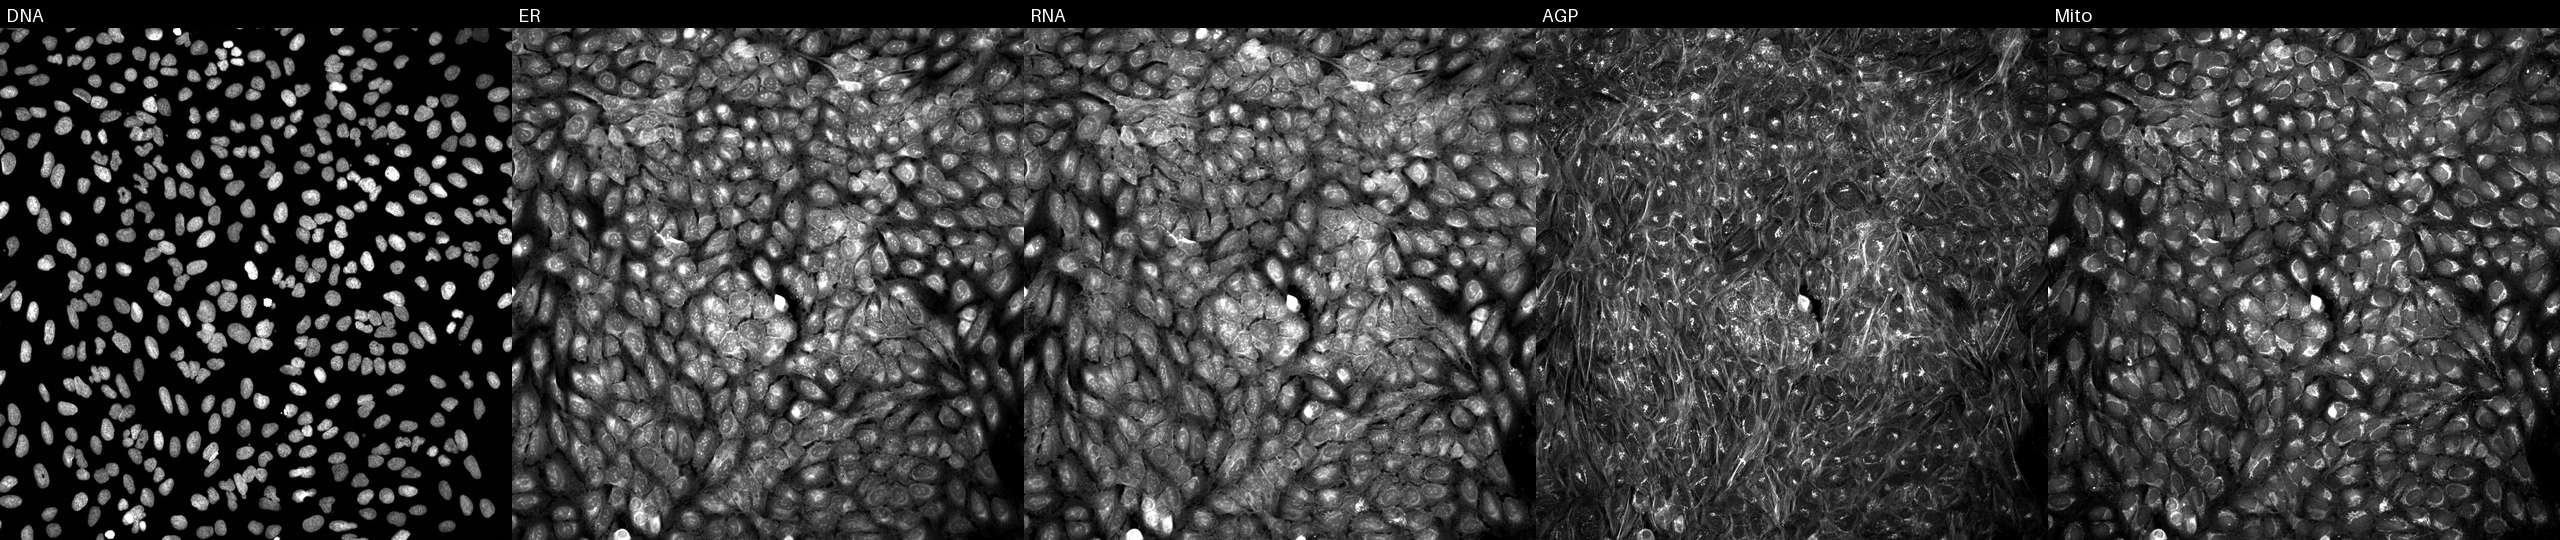
High-content fluorescence microscopy (Cell Painting). Cell line: U2OS. Perturbation: treated with aloxistatin (positive-control compound). The five panels, left to right, show DNA (nuclei); ER (endoplasmic reticulum); RNA (nucleoli and cytoplasmic RNA); AGP (actin cytoskeleton, Golgi, and plasma membrane); Mito (mitochondria). Source 5, plate APTJUM105, well E24.